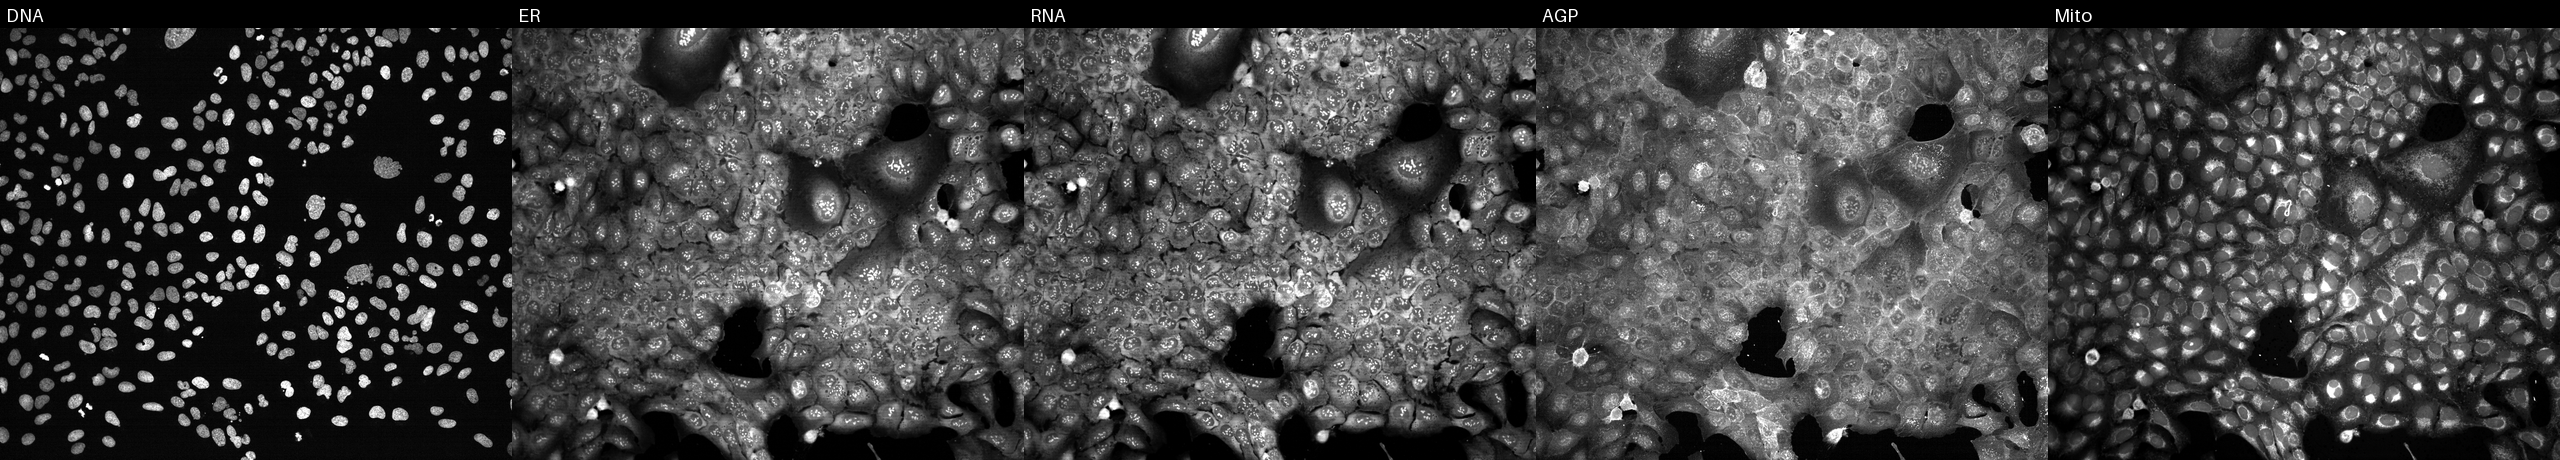
Five-channel Cell Painting image of U2OS cells CRISPR-edited to disrupt XRN1. Panels show, left to right, Hoechst 33342, concanavalin A, SYTO 14, phalloidin and WGA, MitoTracker. Source 13, plate CP-CC9-R5-01, well E16.